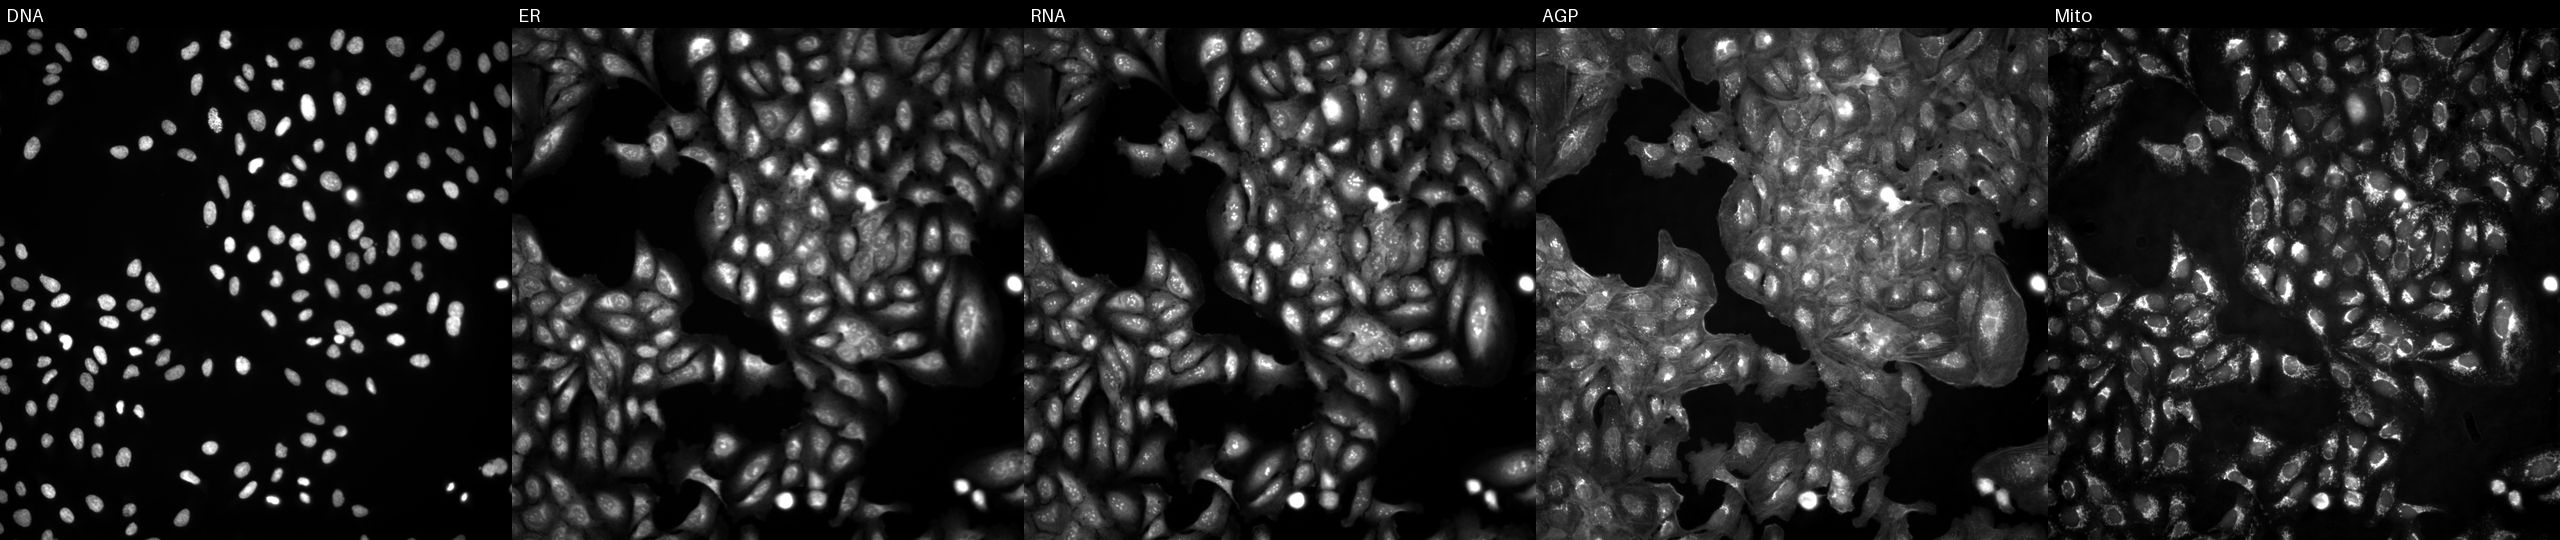
This image strip shows the five Cell Painting channels for a single field of U2OS cells in an empty control well (no perturbation). The five panels, left to right, show DNA (nuclei); ER (endoplasmic reticulum); RNA (nucleoli and cytoplasmic RNA); AGP (actin cytoskeleton, Golgi, and plasma membrane); Mito (mitochondria).